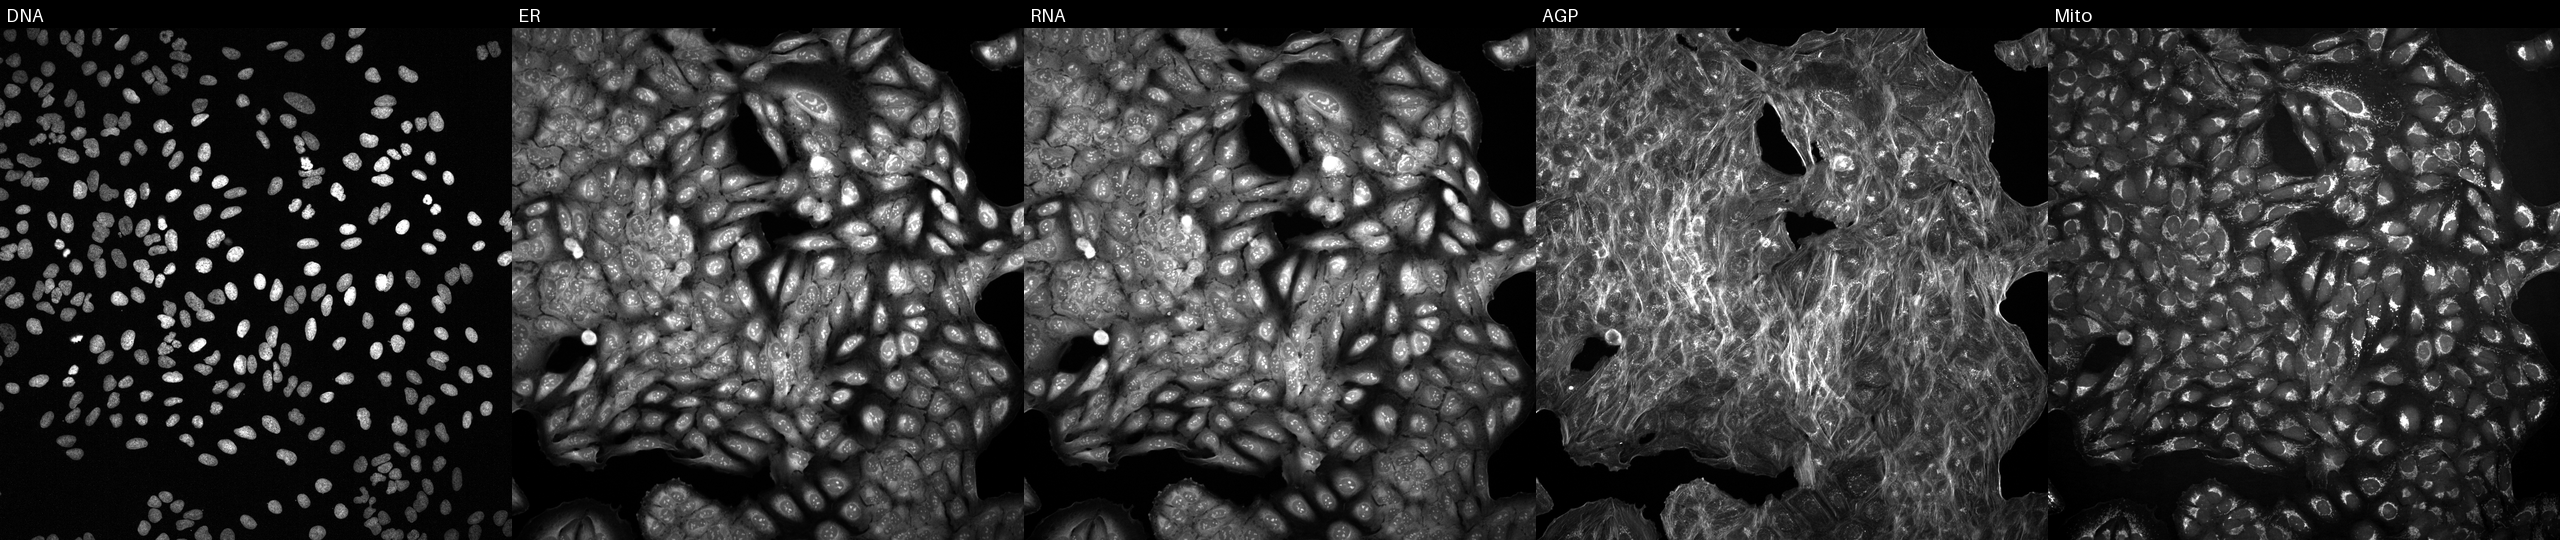
Channels (left→right): DNA, ER, RNA, AGP, and Mito. U2OS osteosarcoma cells with an unidentified perturbation (not annotated in JUMP metadata). Cell Painting assay, JUMP-CP dataset. Source 2, plate 1053601756, well F14.